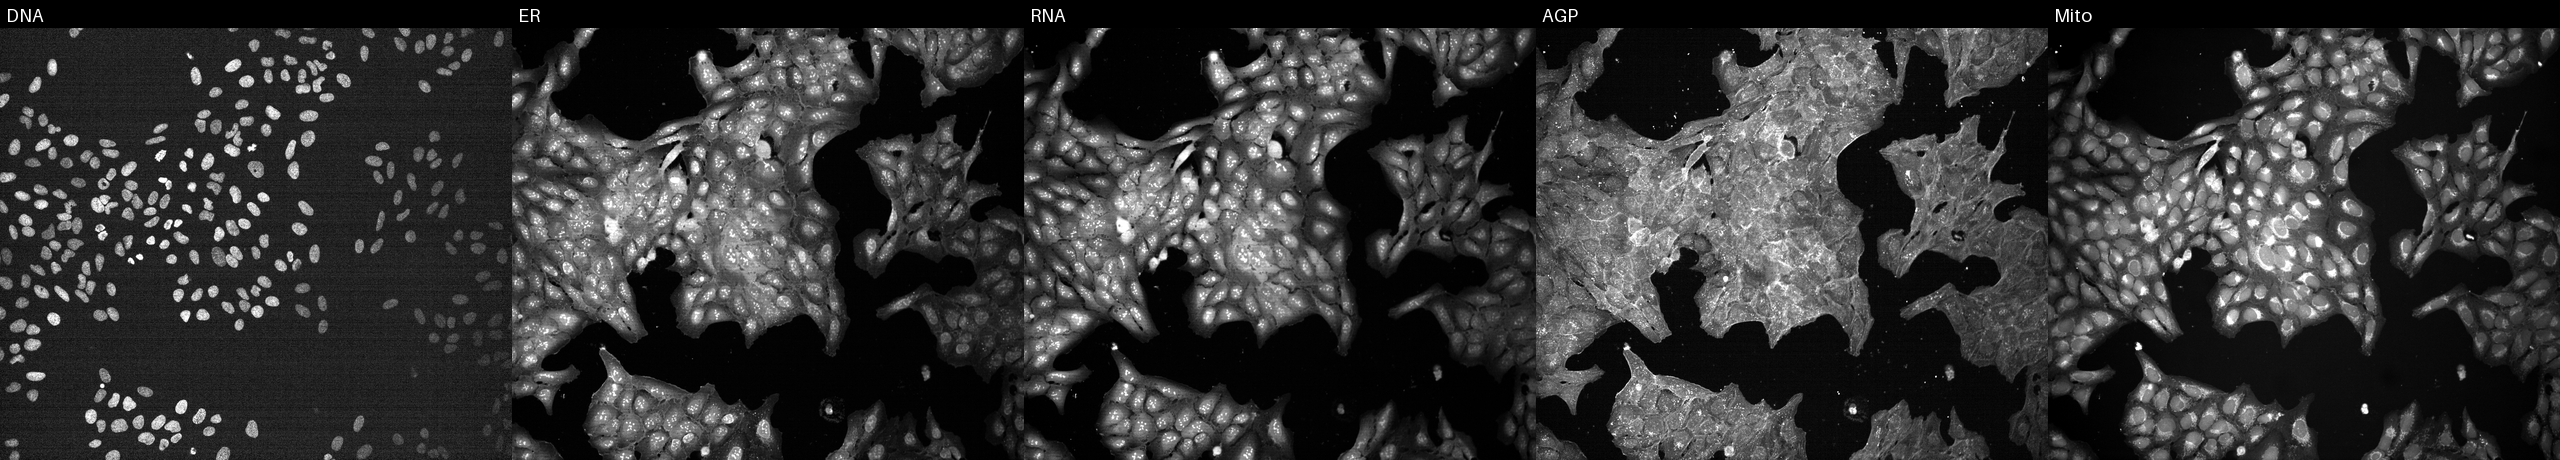
Panels show, left to right, DNA, ER, RNA, AGP, and Mito. U2OS osteosarcoma cells treated with a small-molecule compound (InChIKey PYNXFZCZUAOOQC-UHFFFAOYSA-N). Cell Painting assay, JUMP-CP dataset.